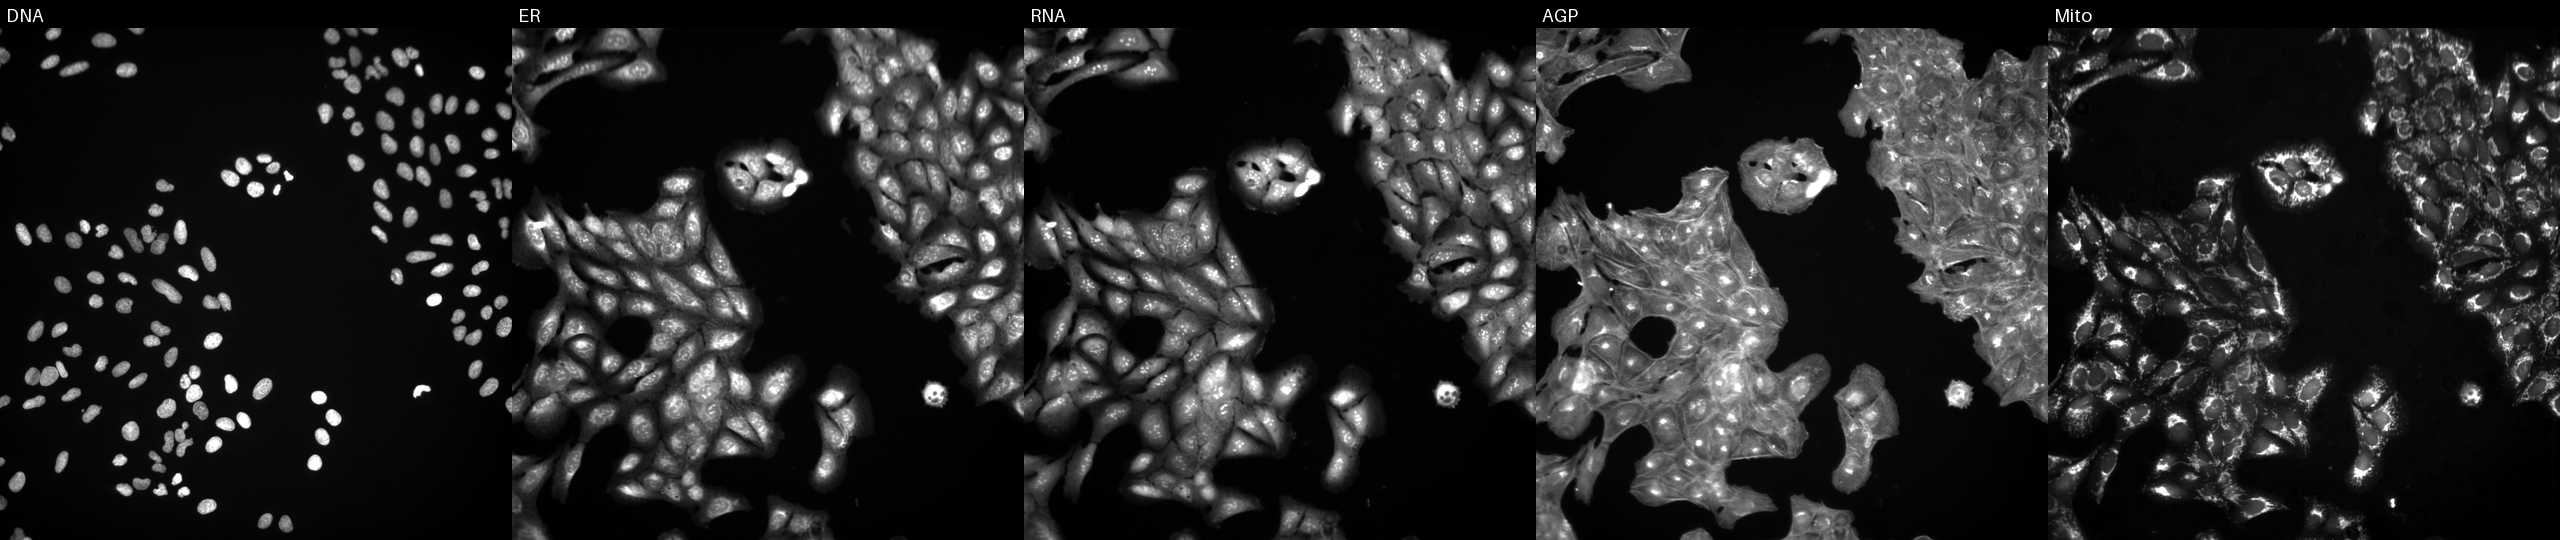
JUMP Cell Painting — TARGET2 plate. U2OS cells treated with a small-molecule compound. The five panels, left to right, show DNA, ER, RNA, AGP, and Mito.